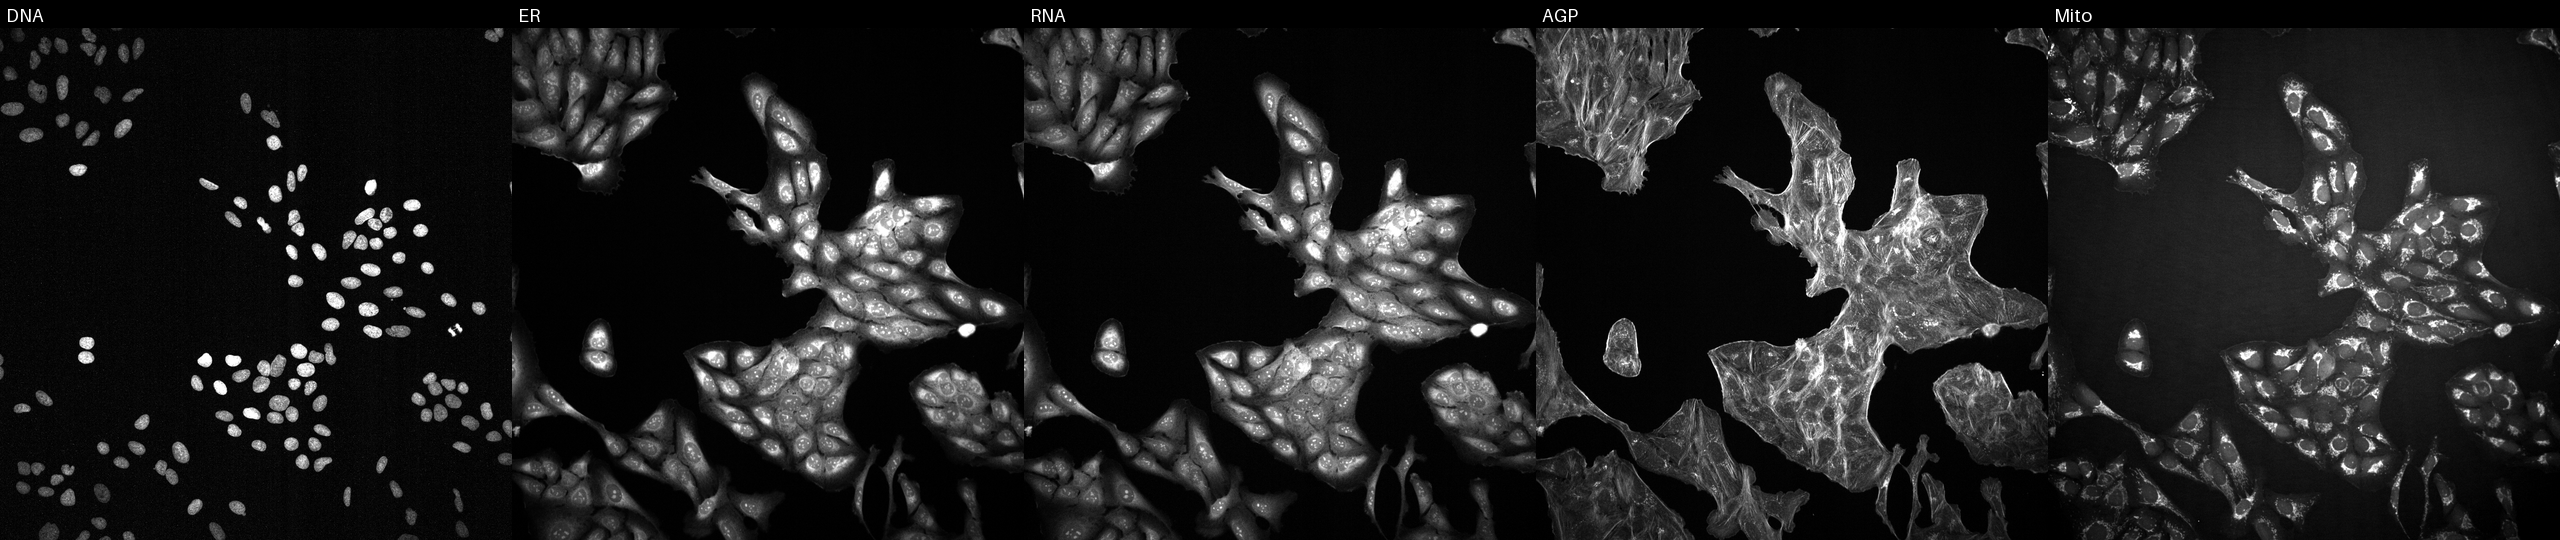
JUMP Cell Painting — TARGET2 plate. U2OS cells exposed to DMSO alone as a negative control (JUMP id JCP2022_033924). Panels show, left to right, DNA (nuclei); ER (endoplasmic reticulum); RNA (nucleoli and cytoplasmic RNA); AGP (actin cytoskeleton, Golgi, and plasma membrane); Mito (mitochondria). Source 2, plate 1053599503, well I20.